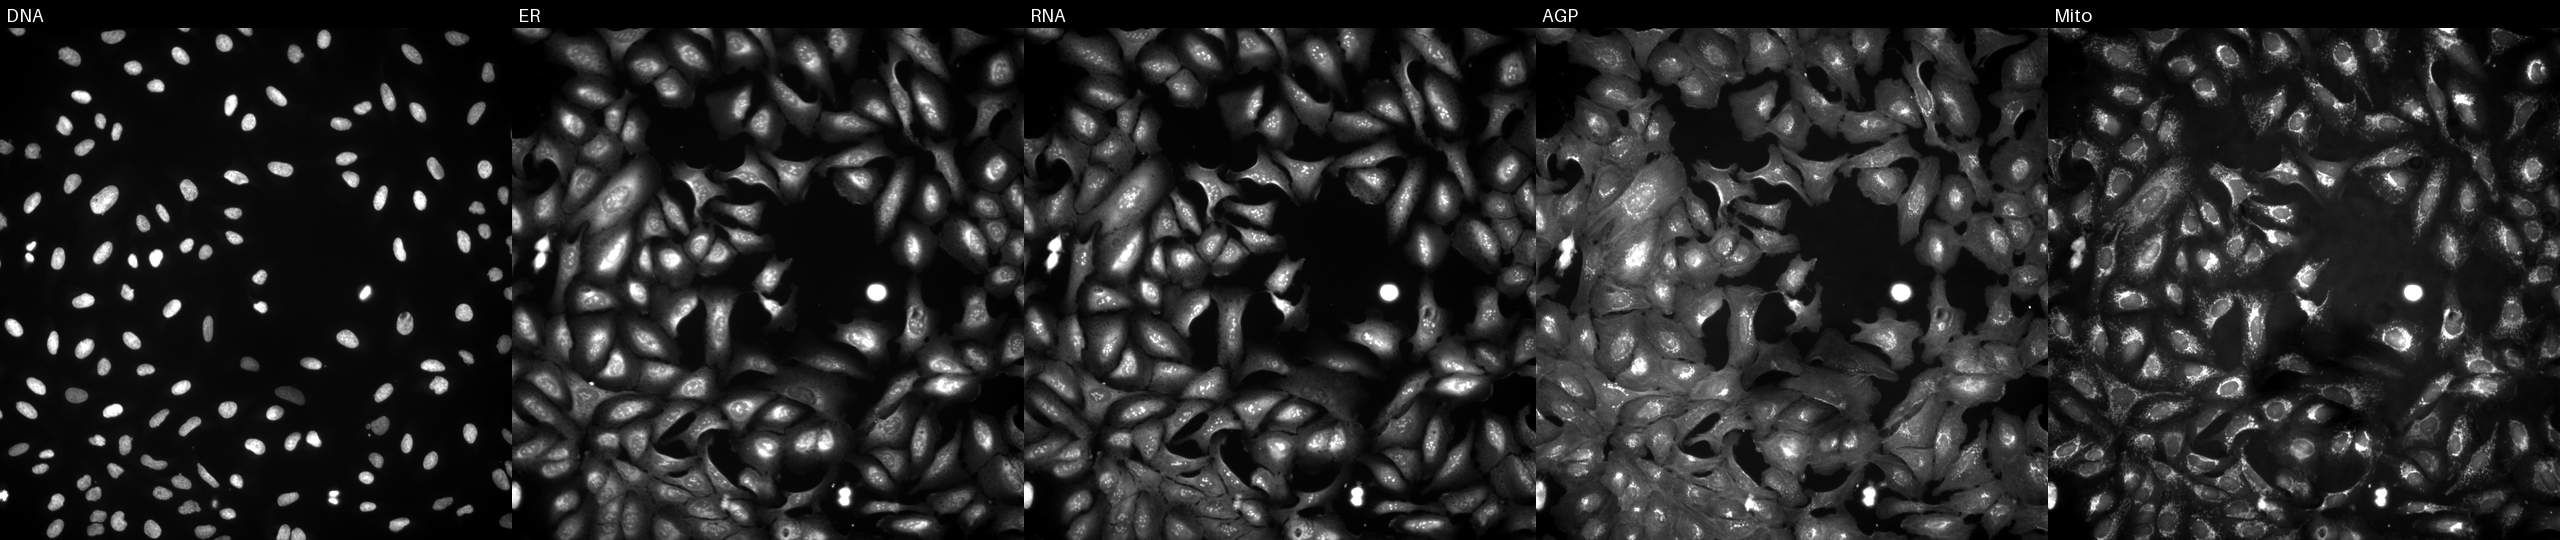
Panels show, left to right, DNA (nuclei); ER (endoplasmic reticulum); RNA (nucleoli and cytoplasmic RNA); AGP (actin cytoskeleton, Golgi, and plasma membrane); Mito (mitochondria). U2OS osteosarcoma cells overexpressing NUDT1 via ORF transduction (JUMP id JCP2022_900980). Cell Painting assay, JUMP-CP dataset.